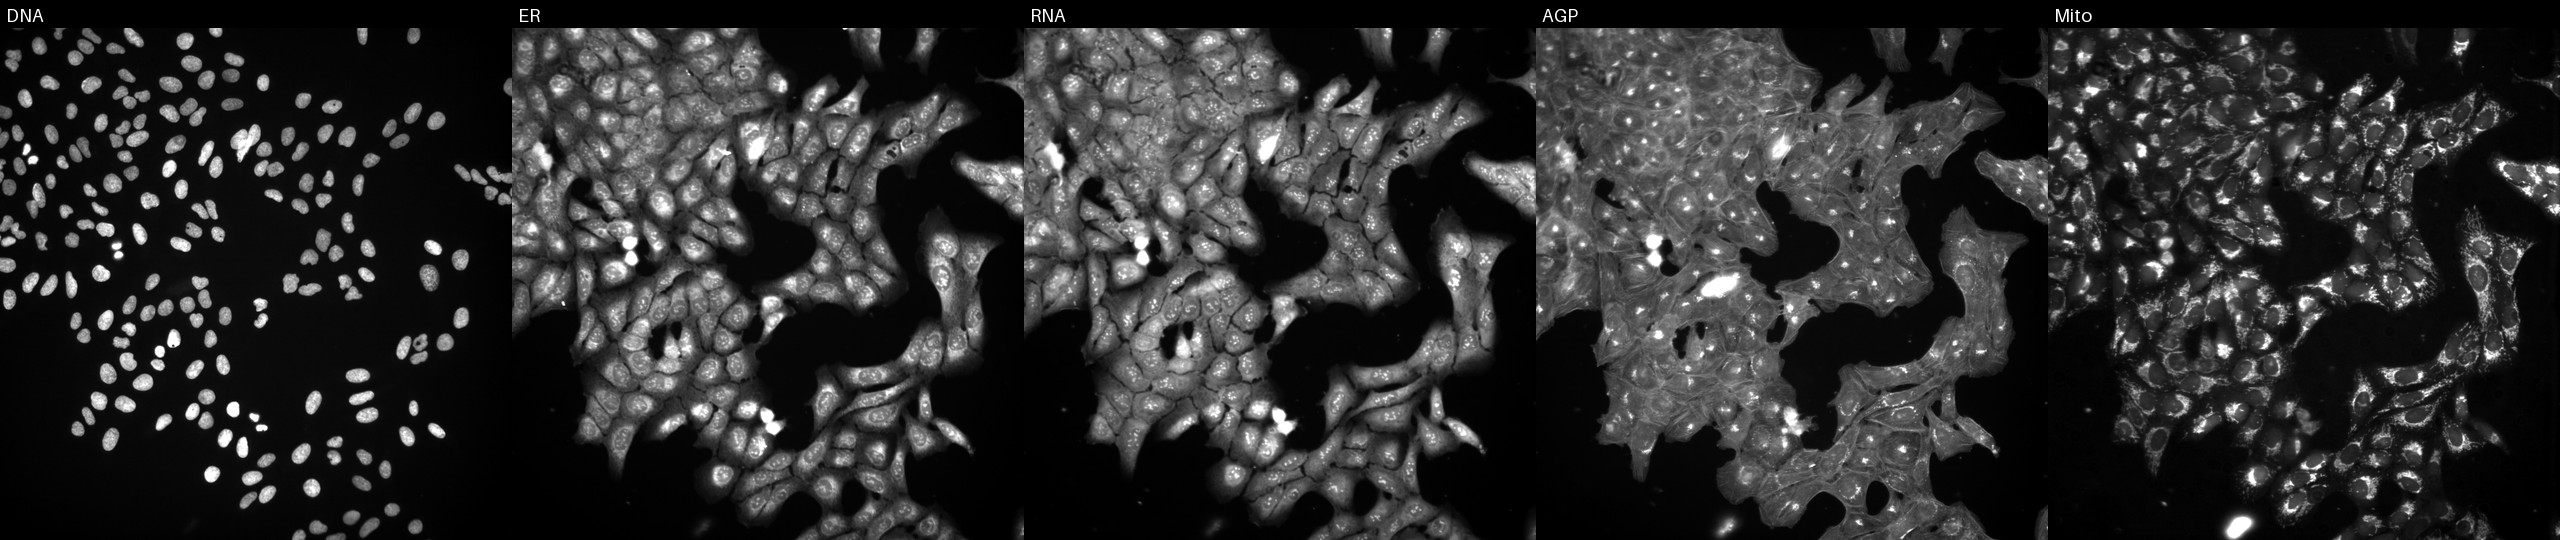
This image strip shows the five Cell Painting channels for a single field of U2OS cells perturbed with a small-molecule compound (InChIKey CMXBLBDEIROVGW-UHFFFAOYSA-N) (JUMP id JCP2022_012188). Channels (left→right): DNA (nuclei); ER (endoplasmic reticulum); RNA (nucleoli and cytoplasmic RNA); AGP (actin cytoskeleton, Golgi, and plasma membrane); Mito (mitochondria). Source 3, plate BR5867a3, well G05.